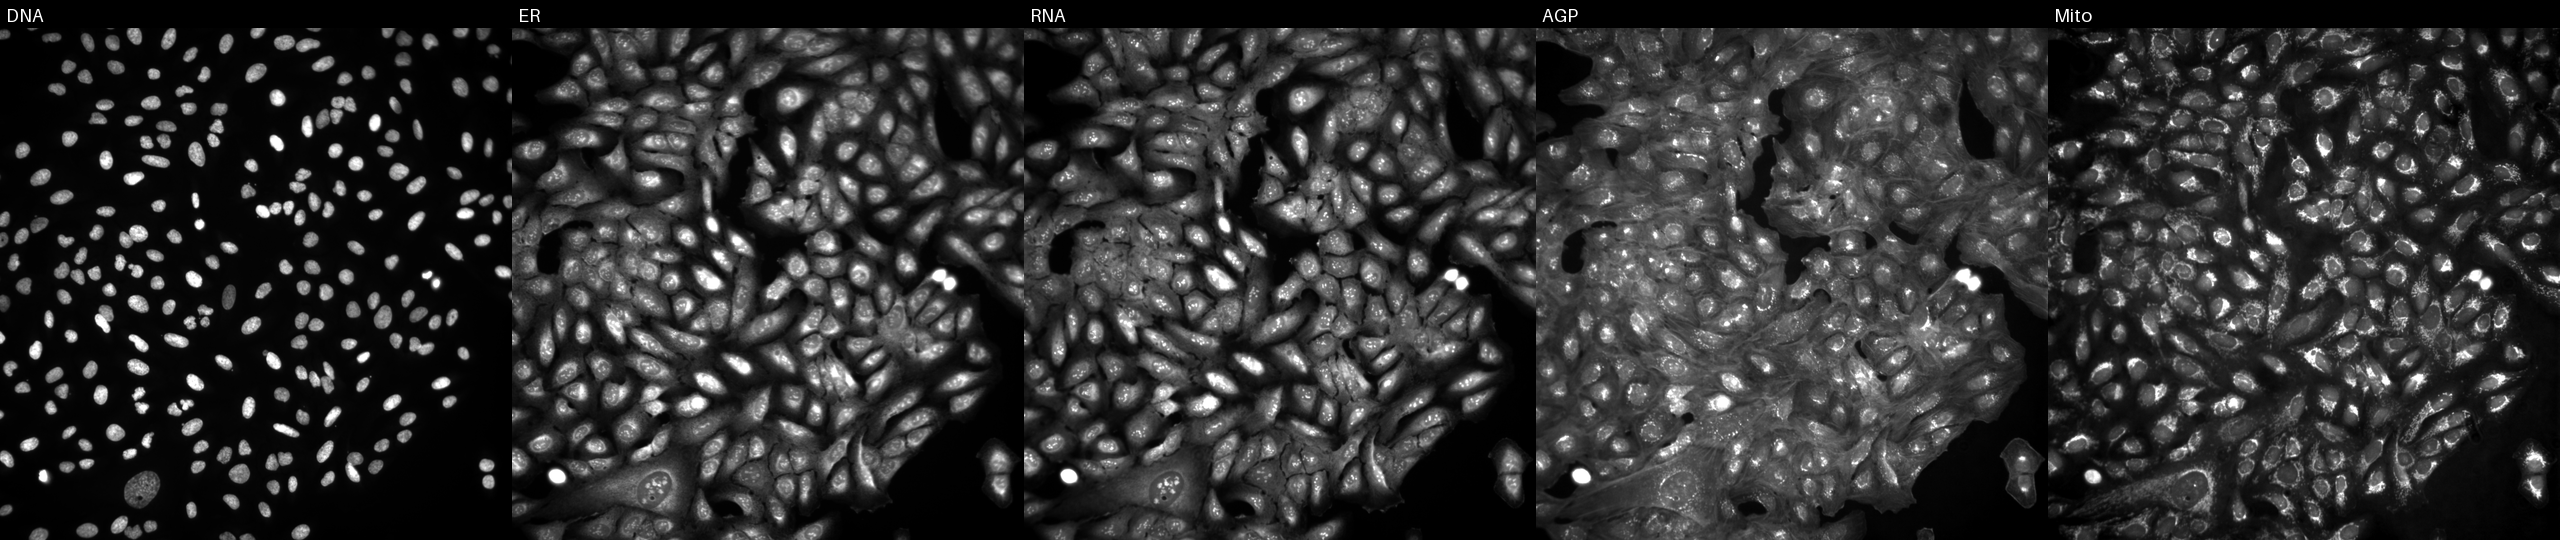
Panels show, left to right, DNA, ER, RNA, AGP, and Mito. U2OS osteosarcoma cells untreated (empty-well control). Cell Painting assay, JUMP-CP dataset.